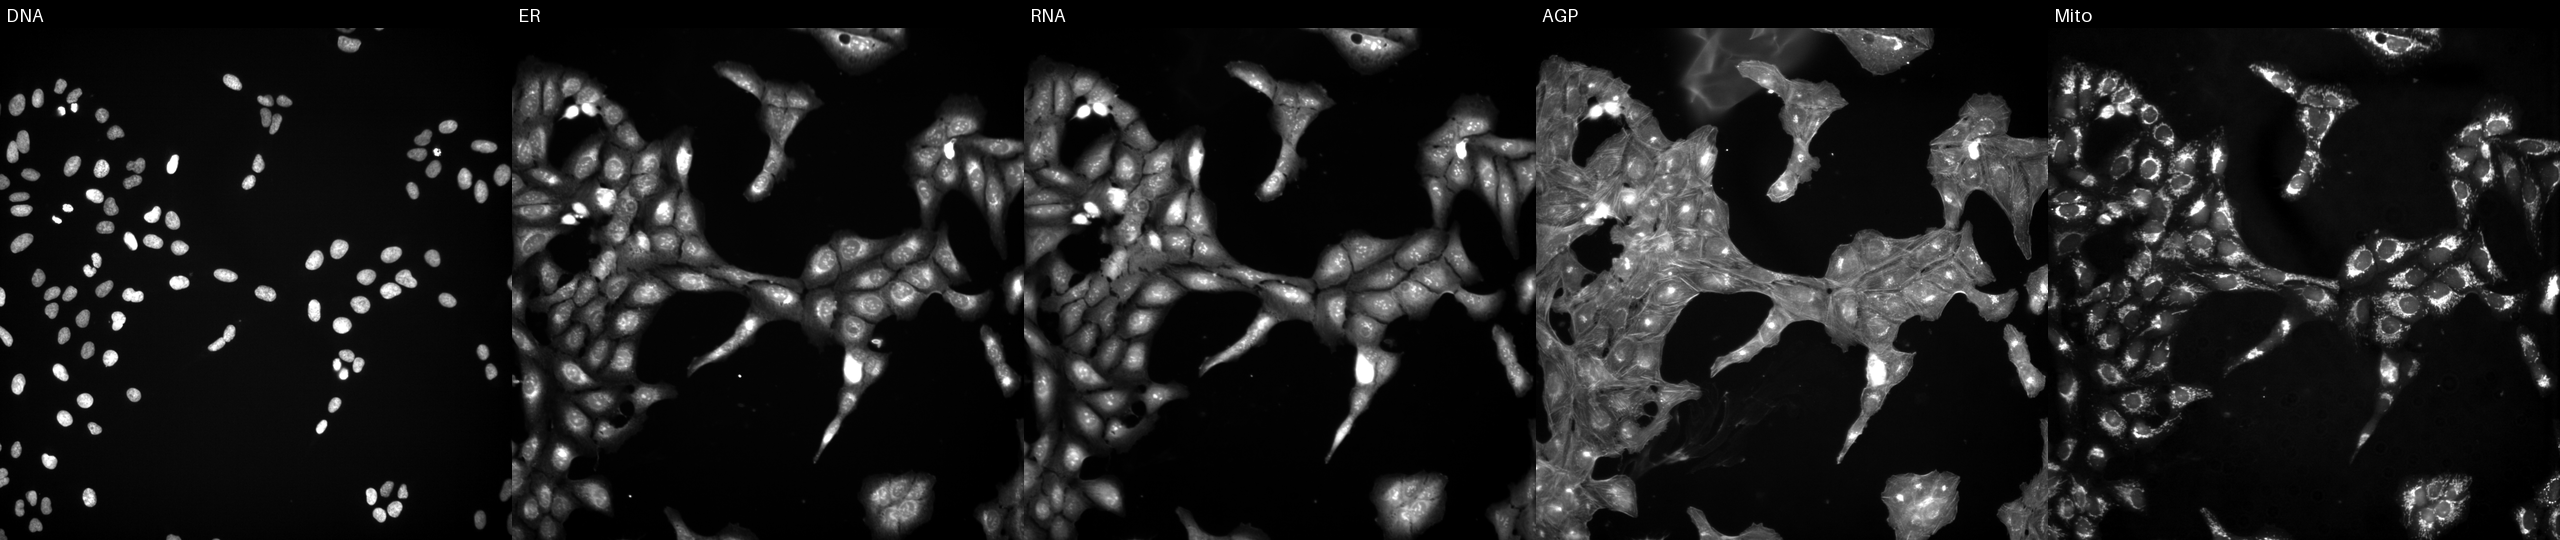
Five-channel Cell Painting image of U2OS cells exposed to a small-molecule compound (InChIKey RIKMMFOAQPJVMX-UHFFFAOYSA-N) [SMILES: Cc1cn[nH]c1] (JUMP id JCP2022_078588). From left to right: DNA, ER, RNA, AGP, and Mito.